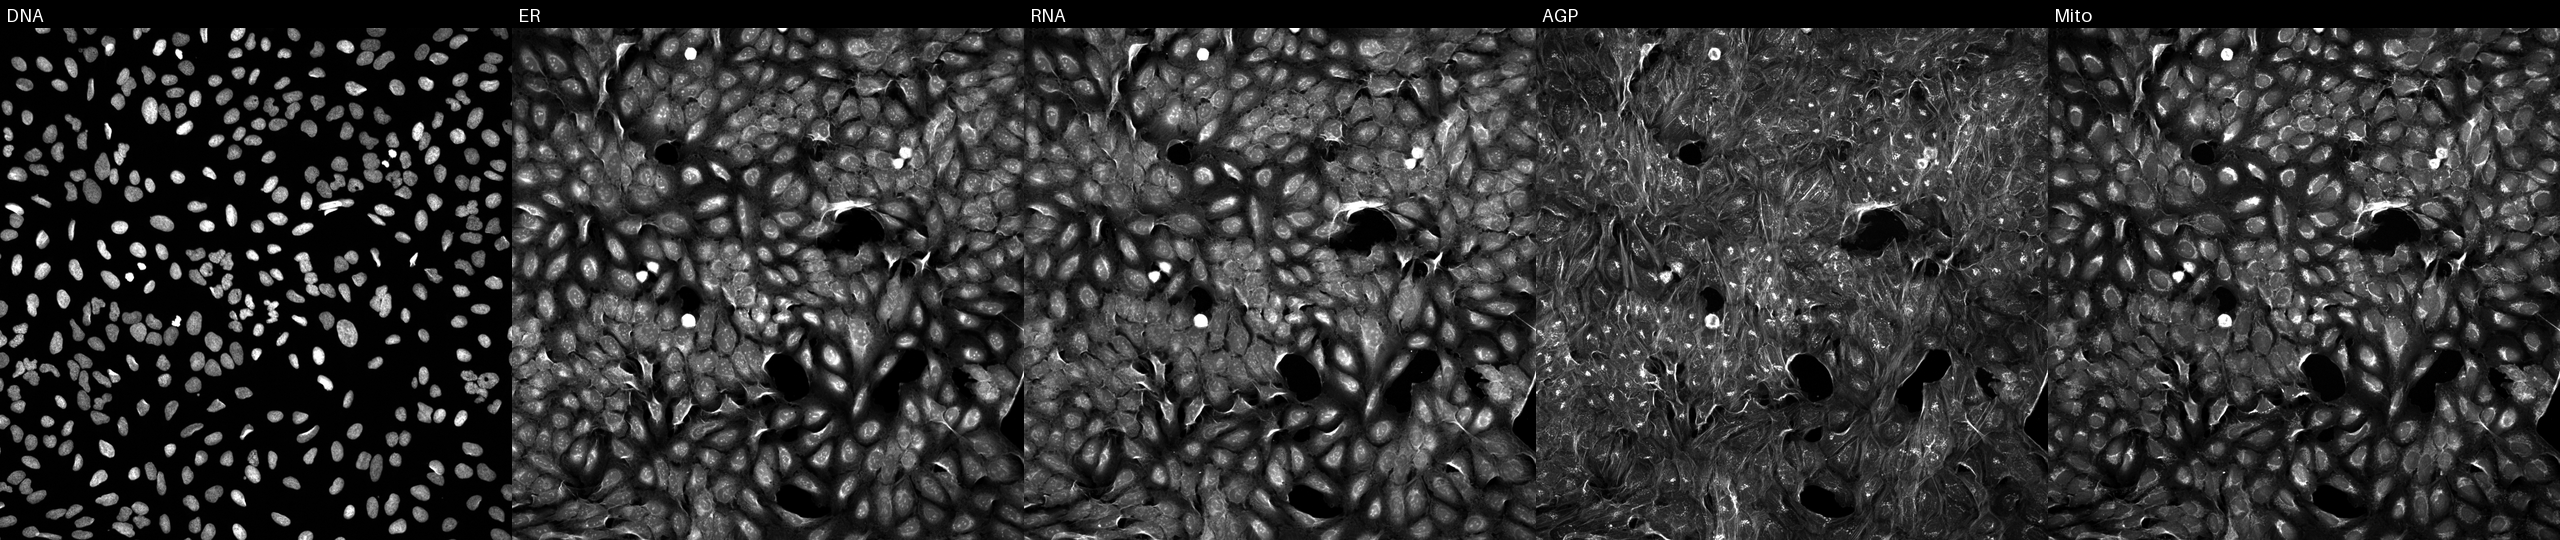
Five-channel Cell Painting image of U2OS cells perturbed with a small-molecule compound (InChIKey WMYNSBQNLKGXHX-UHFFFAOYSA-N) (JUMP id JCP2022_099833). Panels show, left to right, Hoechst 33342, concanavalin A, SYTO 14, phalloidin and WGA, MitoTracker. Source 5, plate APTJUM106, well M06.